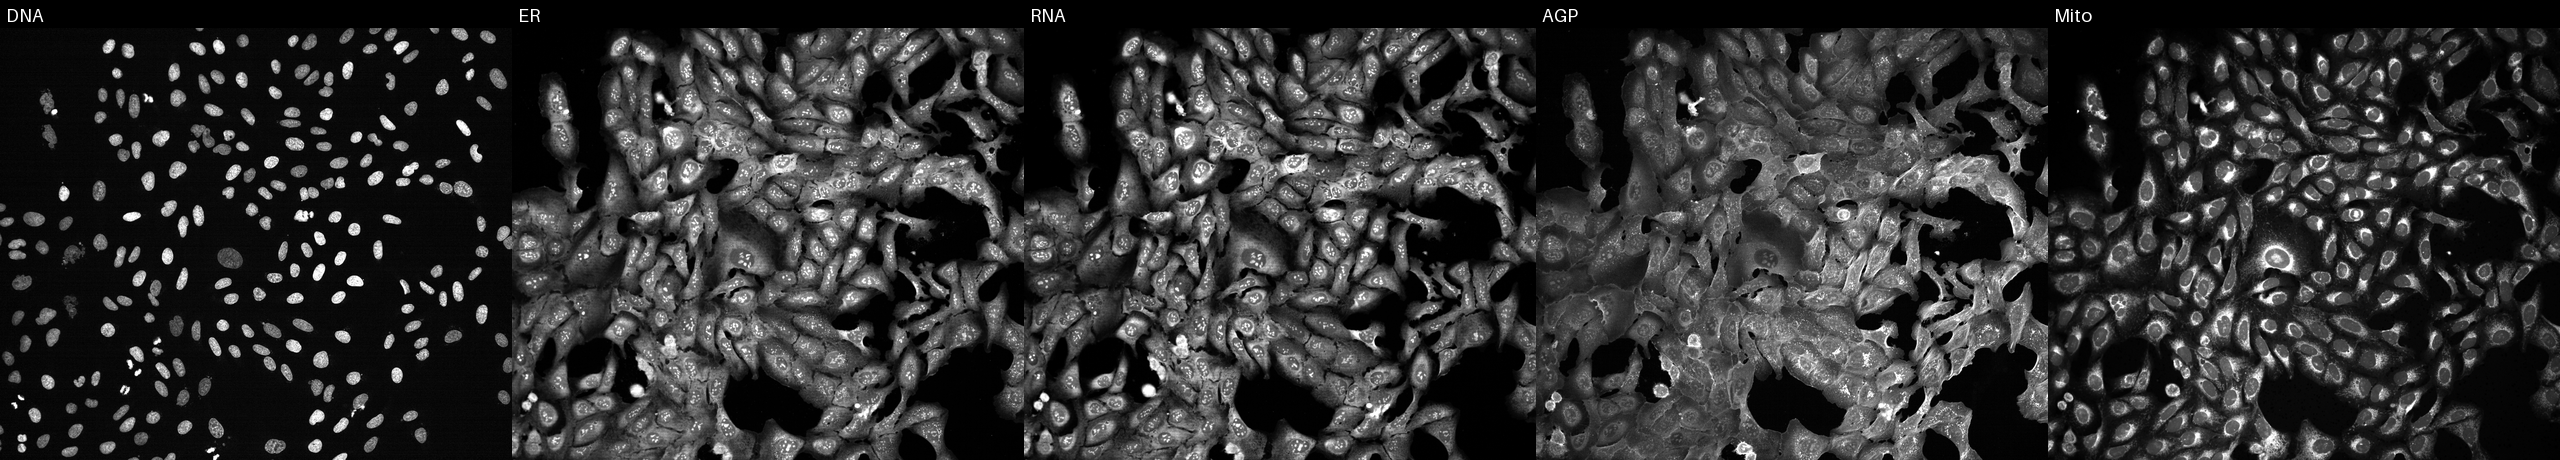
High-content fluorescence microscopy (Cell Painting). Cell line: U2OS. Perturbation: CRISPR-edited to disrupt ZNF177. Panels show, left to right, Hoechst 33342, concanavalin A, SYTO 14, phalloidin and WGA, MitoTracker.